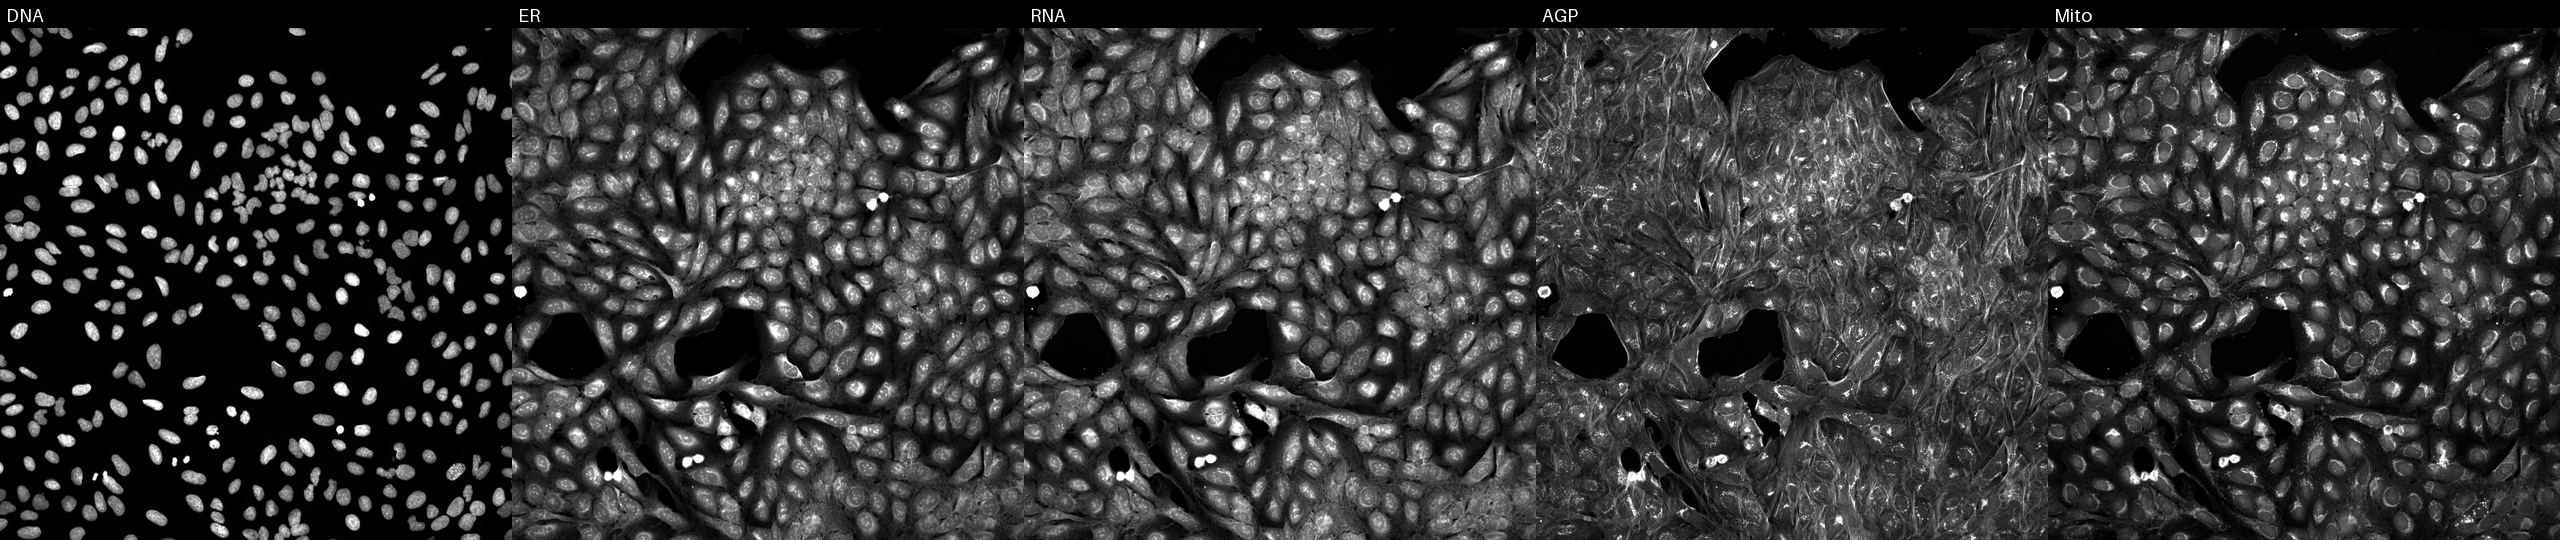
JUMP Cell Painting — COMPOUND plate. U2OS cells treated with a small-molecule compound (InChIKey OOQHXMUUGMIAGX-UHFFFAOYSA-N) (JUMP id JCP2022_065159). From left to right: DNA (nuclei); ER (endoplasmic reticulum); RNA (nucleoli and cytoplasmic RNA); AGP (actin cytoskeleton, Golgi, and plasma membrane); Mito (mitochondria).